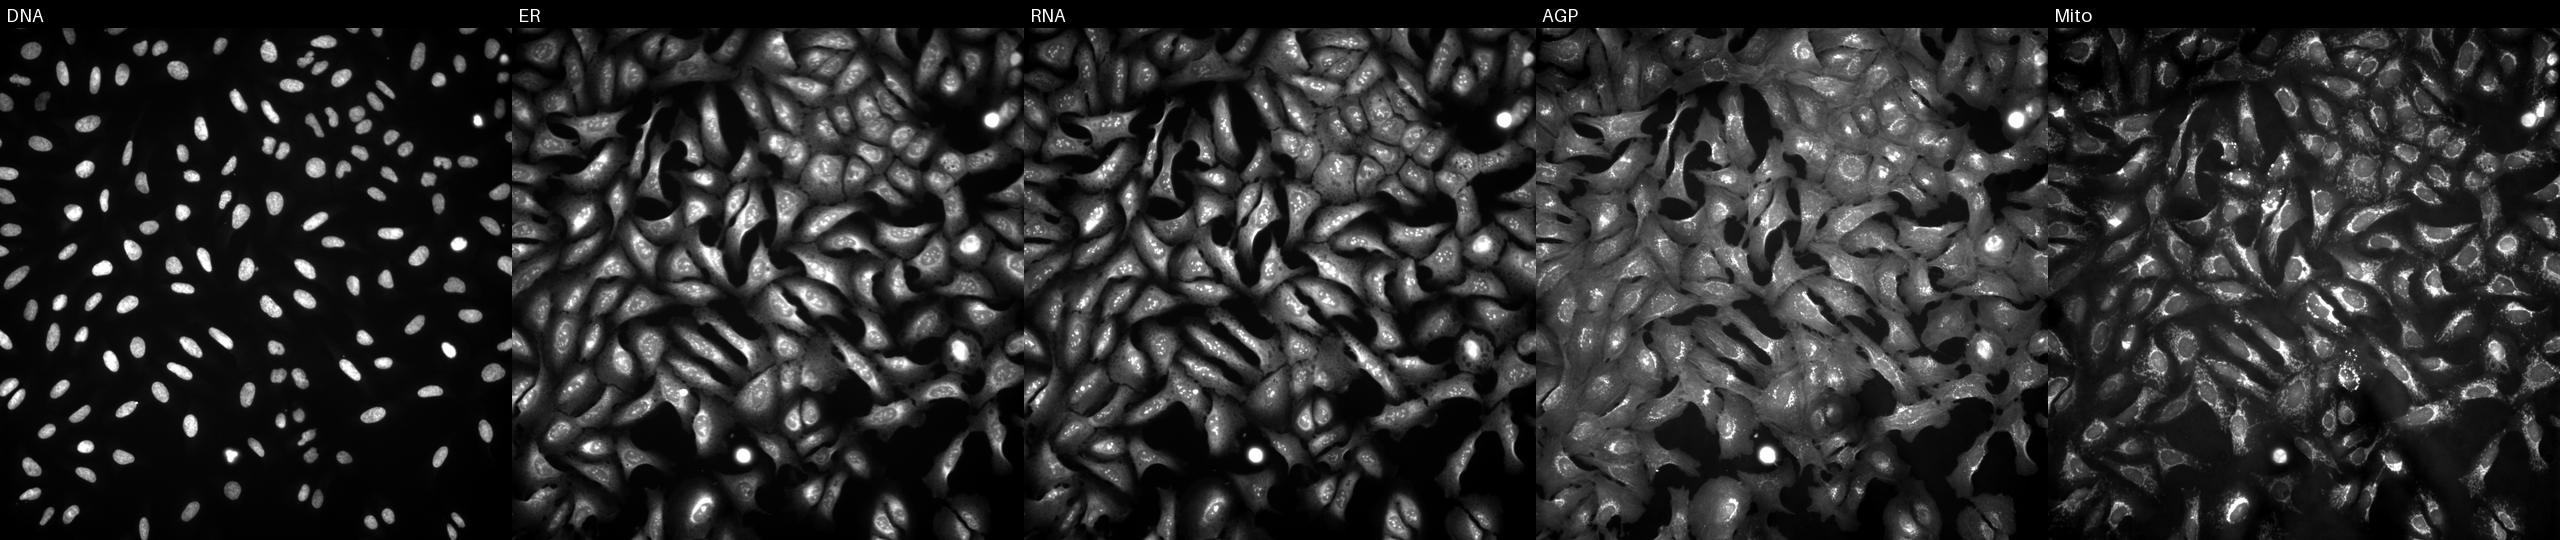
From left to right: Hoechst 33342, concanavalin A, SYTO 14, phalloidin and WGA, MitoTracker. U2OS osteosarcoma cells with ENKD1 overexpressed (ORF). Cell Painting assay, JUMP-CP dataset. Source 4, plate BR00121543, well D13.